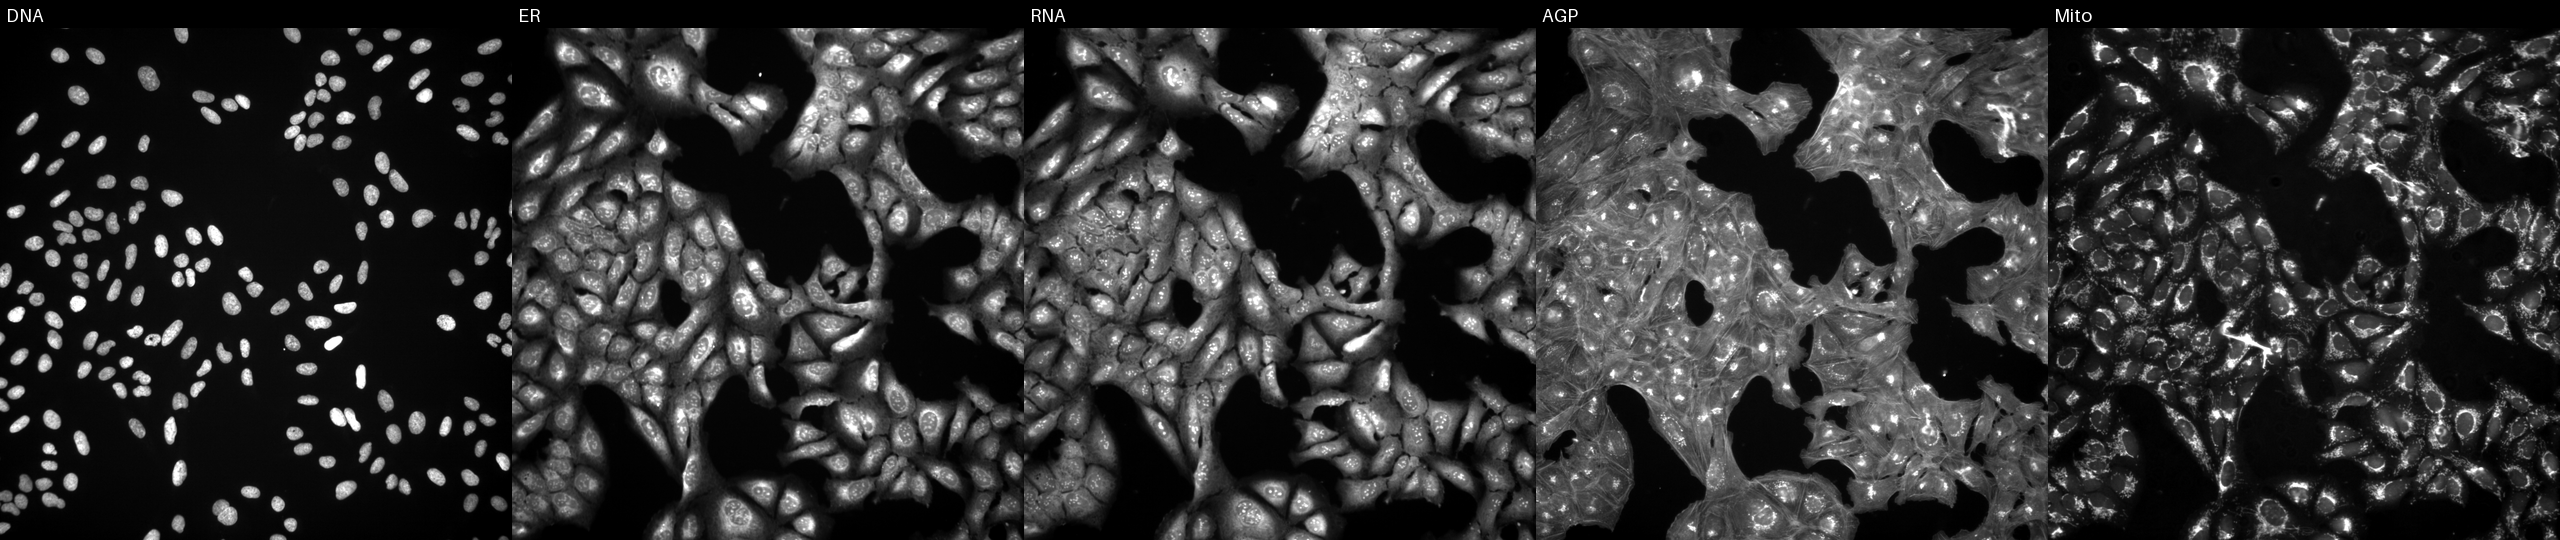
This image strip shows the five Cell Painting channels for a single field of U2OS cells treated with a small-molecule compound (InChIKey QKJPTKJFWKKTQR-UHFFFAOYSA-N) [SMILES: CN(CC(=O)Nc1cccc2ccccc12)c1ccc(S(=O)(=O)N2CCOCC2)cn1] (JUMP id JCP2022_074017). From left to right: DNA, ER, RNA, AGP, and Mito. Source 3, plate BR5867a3, well L19.